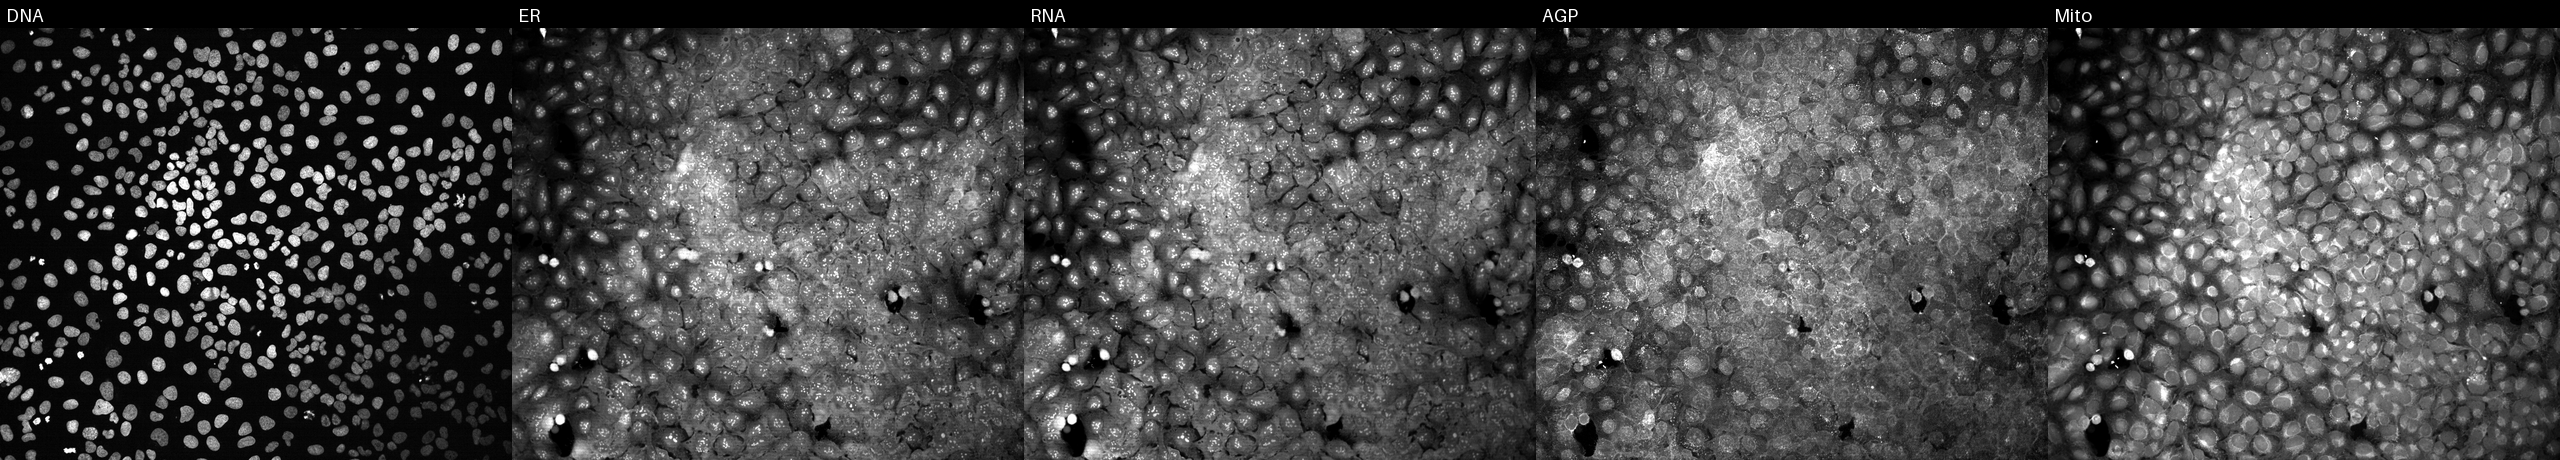
This image strip shows the five Cell Painting channels for a single field of U2OS cells with a non-targeting CRISPR guide (negative control). Channels (left→right): Hoechst 33342, concanavalin A, SYTO 14, phalloidin and WGA, MitoTracker.